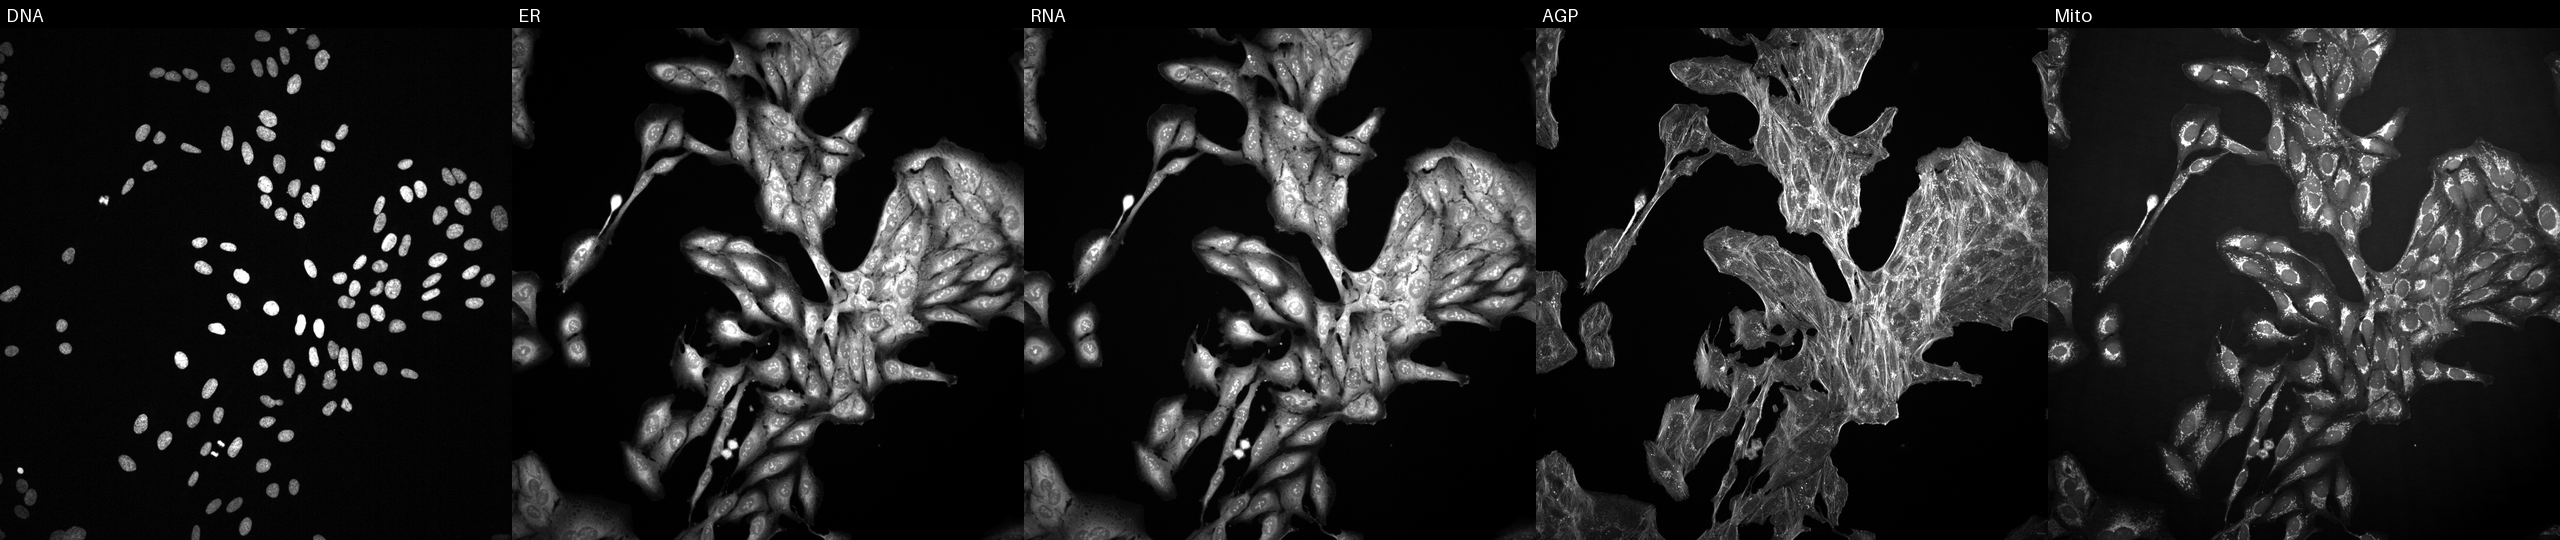
U2OS cells, Cell Painting assay, exposed to a small-molecule compound (InChIKey CUIHSIWYWATEQL-UHFFFAOYSA-N) (JUMP id JCP2022_013455). Panels show, left to right, Hoechst 33342, concanavalin A, SYTO 14, phalloidin and WGA, MitoTracker. Each panel is percentile-stretched 16-bit fluorescence. Source 2, plate 1053597936, well I17.